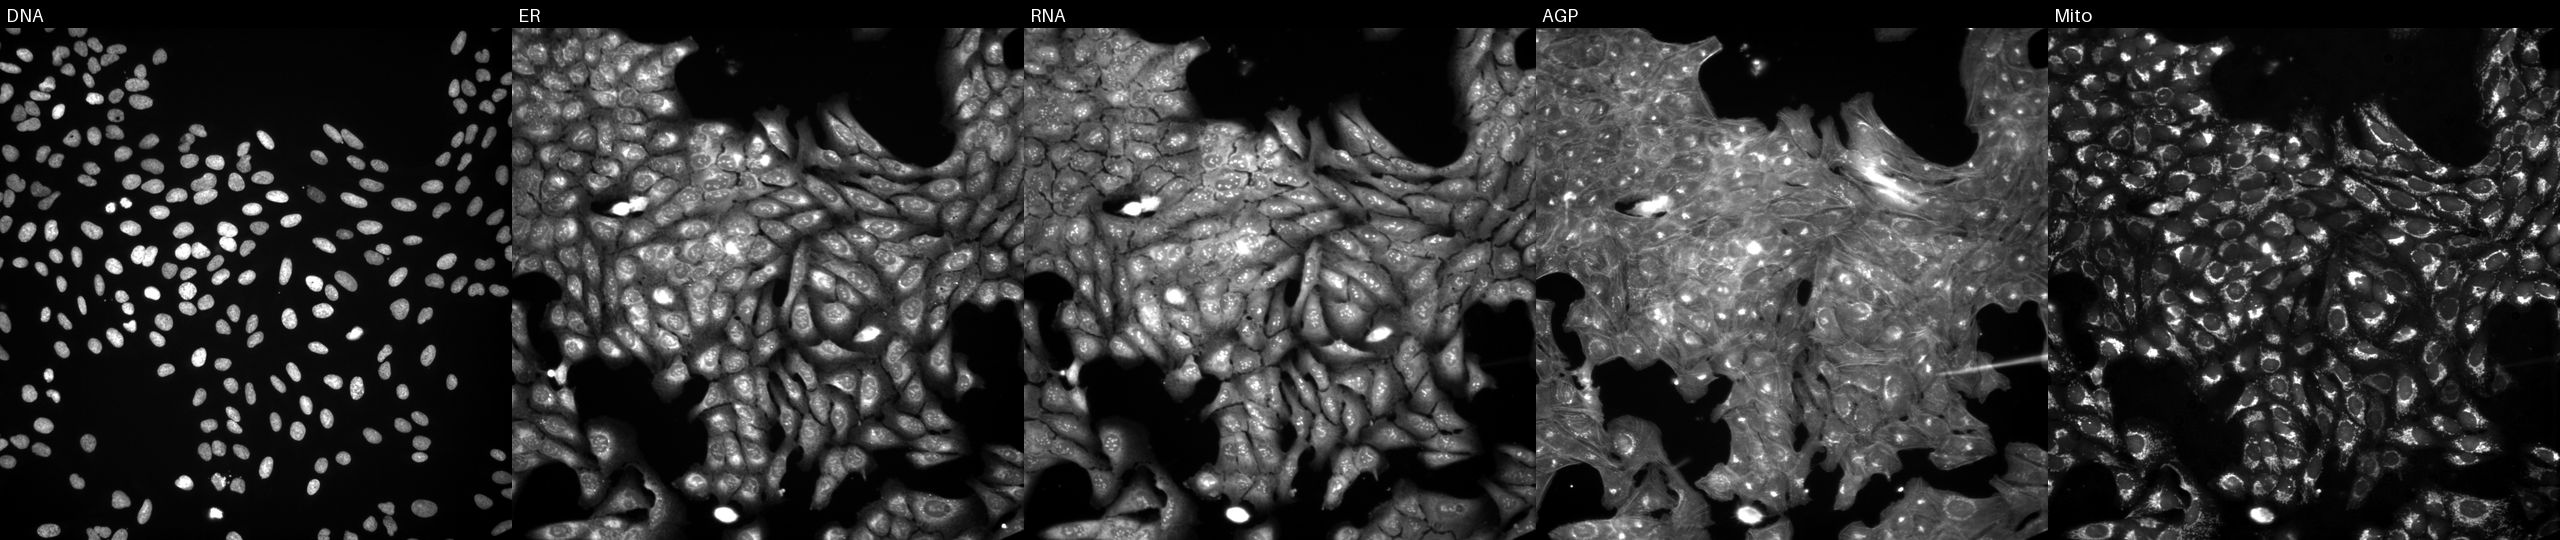
U2OS cells, Cell Painting assay, exposed to a small-molecule compound (InChIKey PBBNFPFIUACSDL-UHFFFAOYSA-N) (JUMP id JCP2022_067430). Panels show, left to right, DNA (nuclei); ER (endoplasmic reticulum); RNA (nucleoli and cytoplasmic RNA); AGP (actin cytoskeleton, Golgi, and plasma membrane); Mito (mitochondria). Each panel is percentile-stretched 16-bit fluorescence.